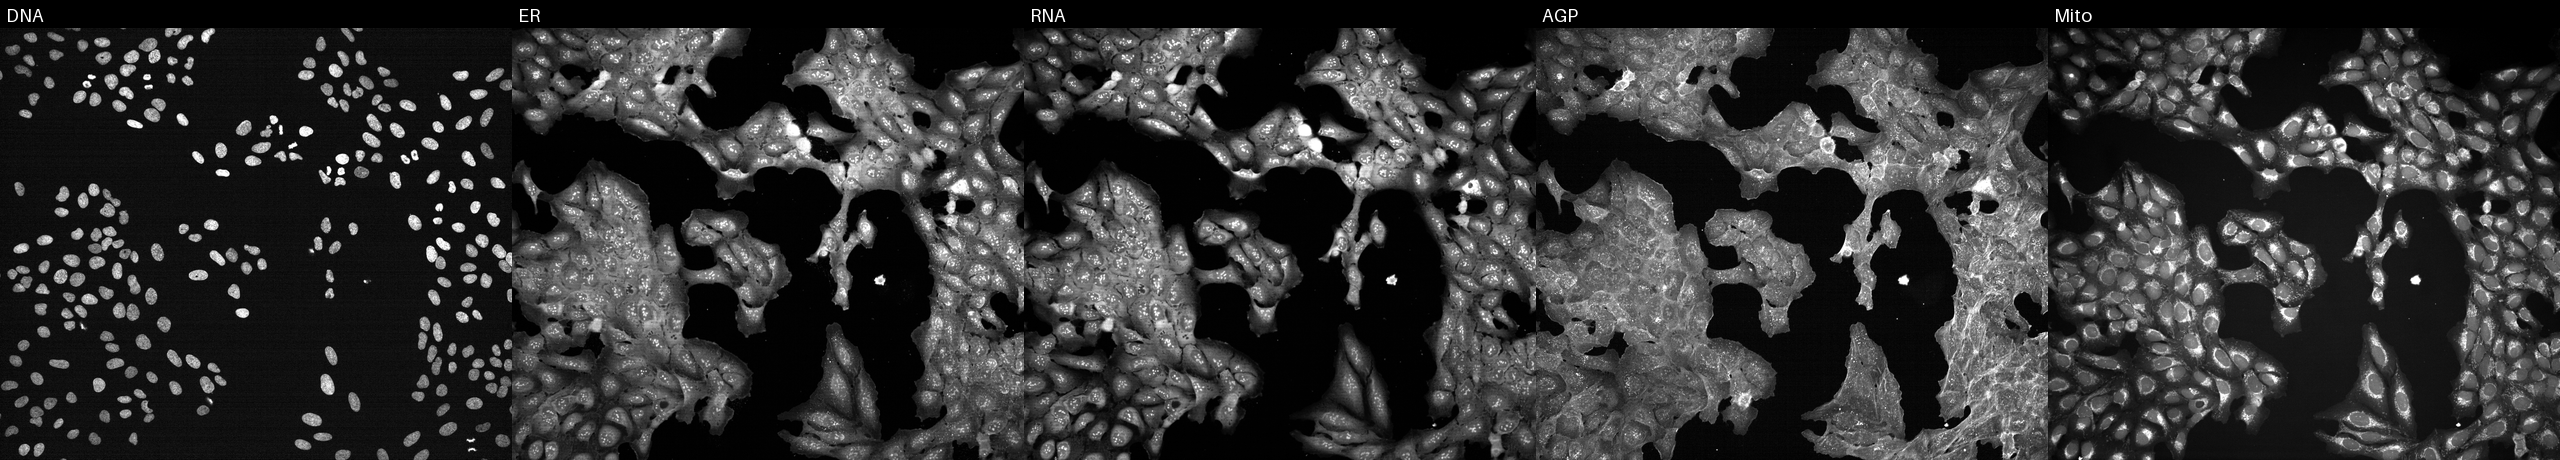
Panels show, left to right, Hoechst 33342, concanavalin A, SYTO 14, phalloidin and WGA, MitoTracker. U2OS osteosarcoma cells exposed to a small-molecule compound (InChIKey WATNXVHKRRTUFK-UHFFFAOYSA-N). Cell Painting assay, JUMP-CP dataset. Source 7, plate CP3-SC1-25, well M06.